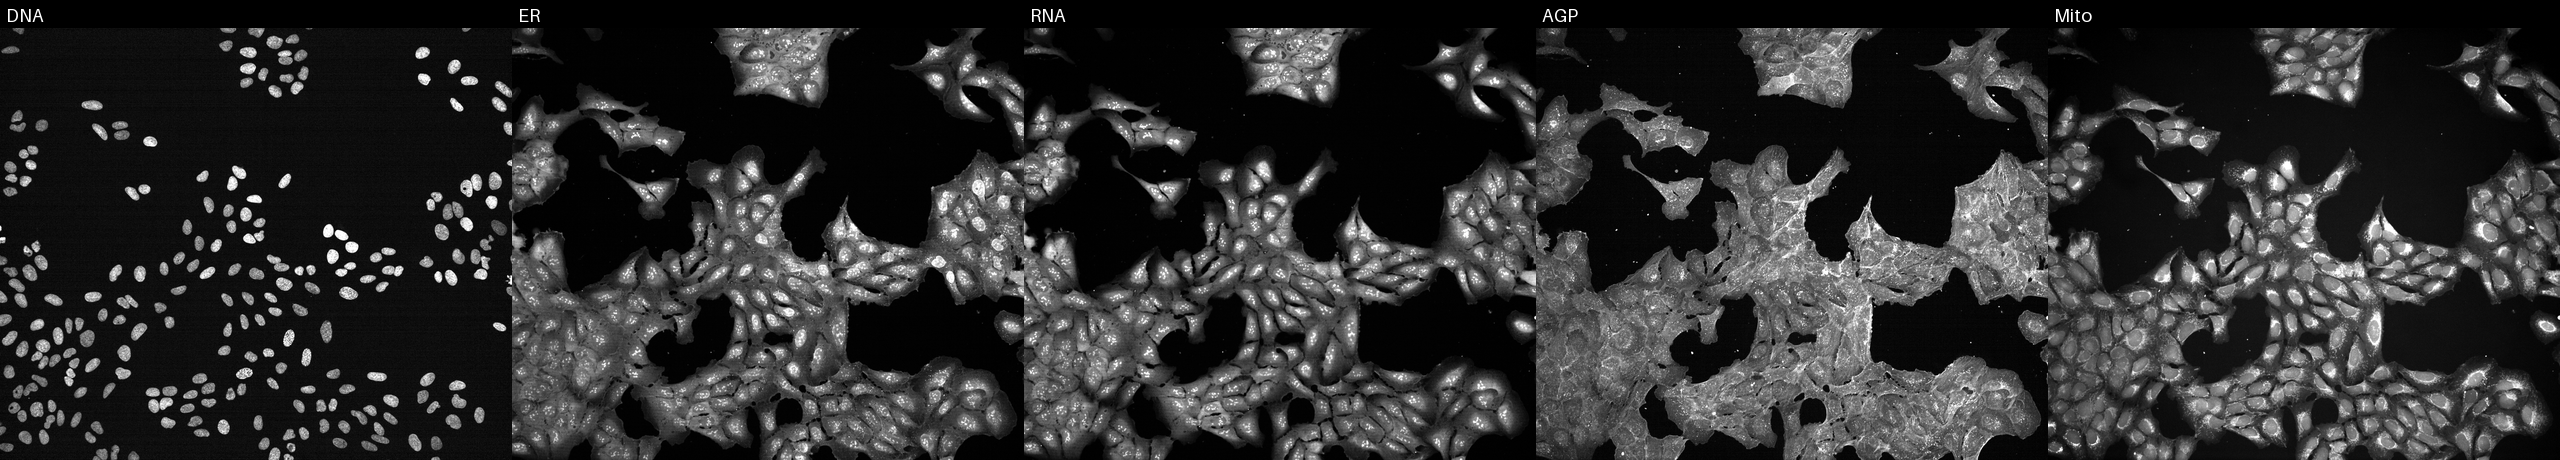
High-content fluorescence microscopy (Cell Painting). Cell line: U2OS. Perturbation: exposed to DMSO alone as a negative control. Channels (left→right): DNA (nuclei); ER (endoplasmic reticulum); RNA (nucleoli and cytoplasmic RNA); AGP (actin cytoskeleton, Golgi, and plasma membrane); Mito (mitochondria). Source 7, plate CP2-SC1-25, well I10.